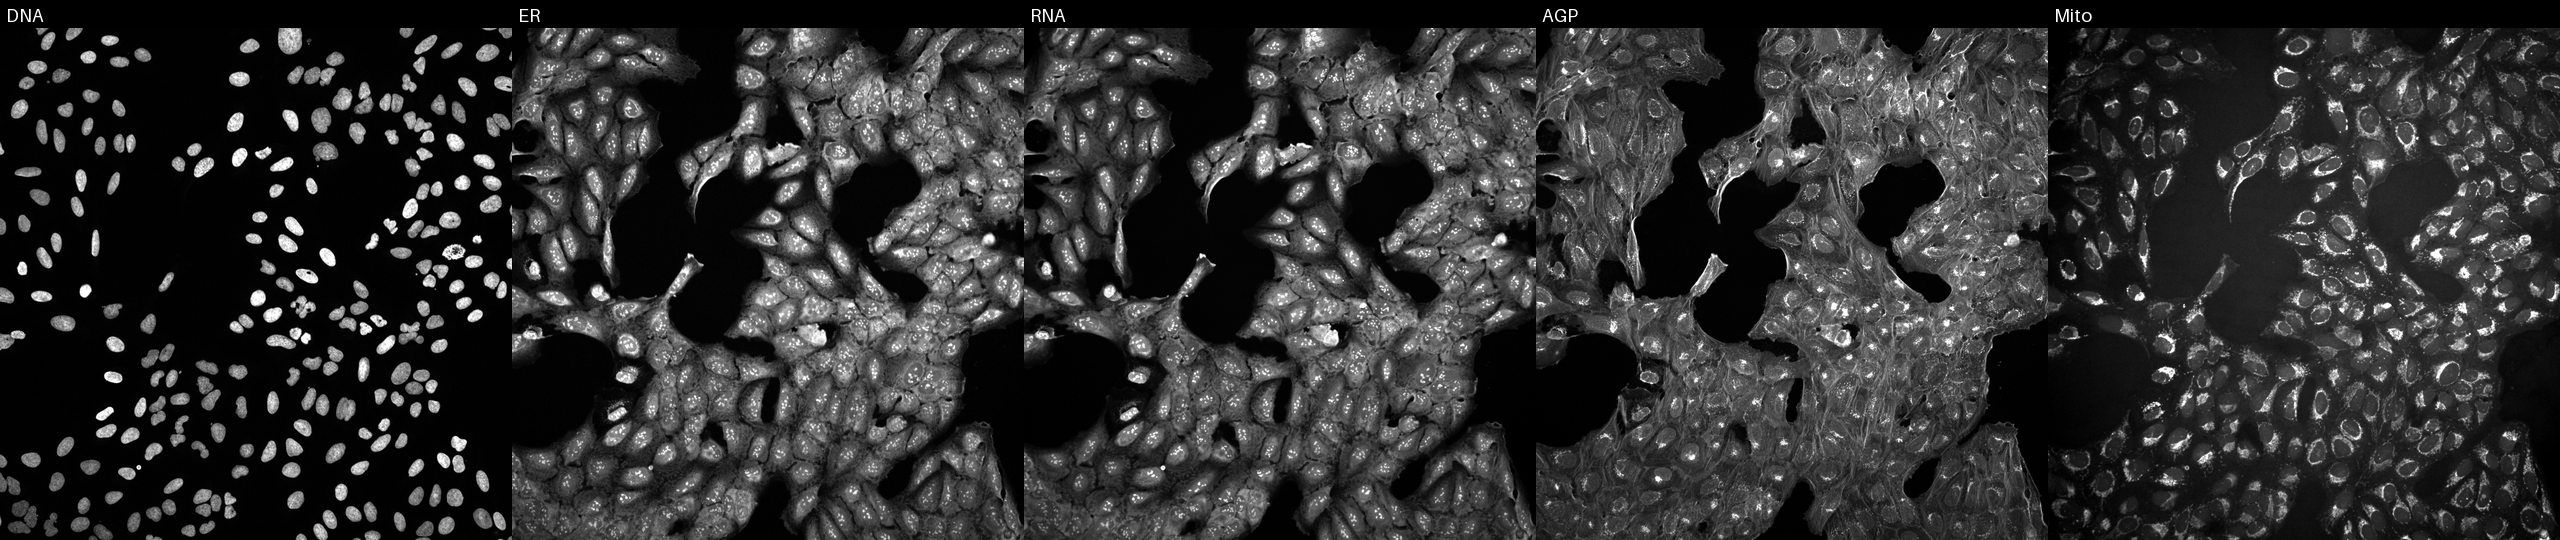
Five-channel Cell Painting image of U2OS cells exposed to a small-molecule compound [SMILES: O=C(NCc1cn(-c2ccsc2)nn1)C1(c2ccc(F)cc2)CC1] (JUMP id JCP2022_086233). Panels show, left to right, DNA (nuclei); ER (endoplasmic reticulum); RNA (nucleoli and cytoplasmic RNA); AGP (actin cytoskeleton, Golgi, and plasma membrane); Mito (mitochondria).